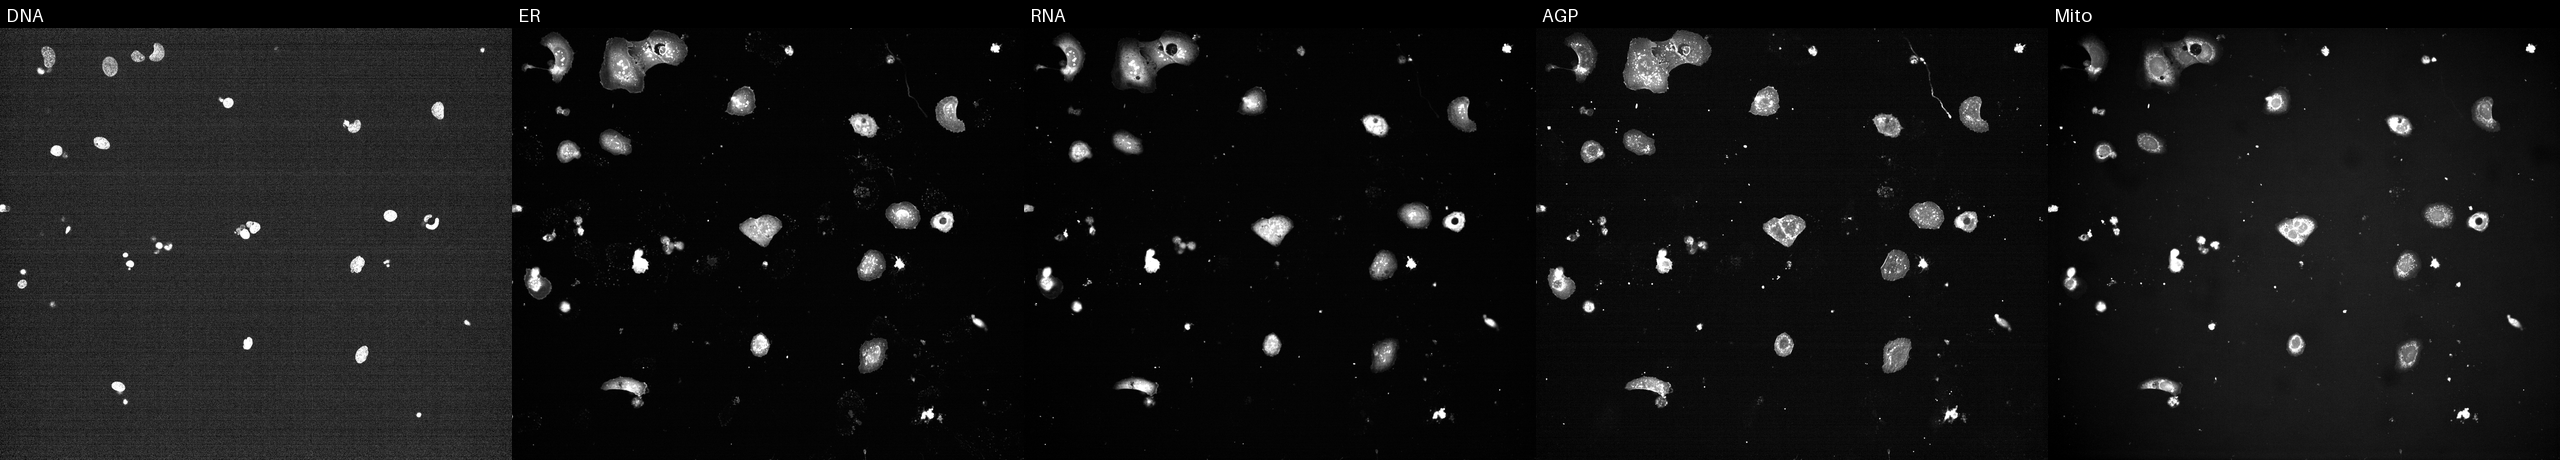
JUMP Cell Painting — TARGET2 plate. U2OS cells exposed to a small-molecule compound (InChIKey CWHUFRVAEUJCEF-UHFFFAOYSA-N) (JUMP id JCP2022_013856). The five panels, left to right, show Hoechst 33342, concanavalin A, SYTO 14, phalloidin and WGA, MitoTracker.